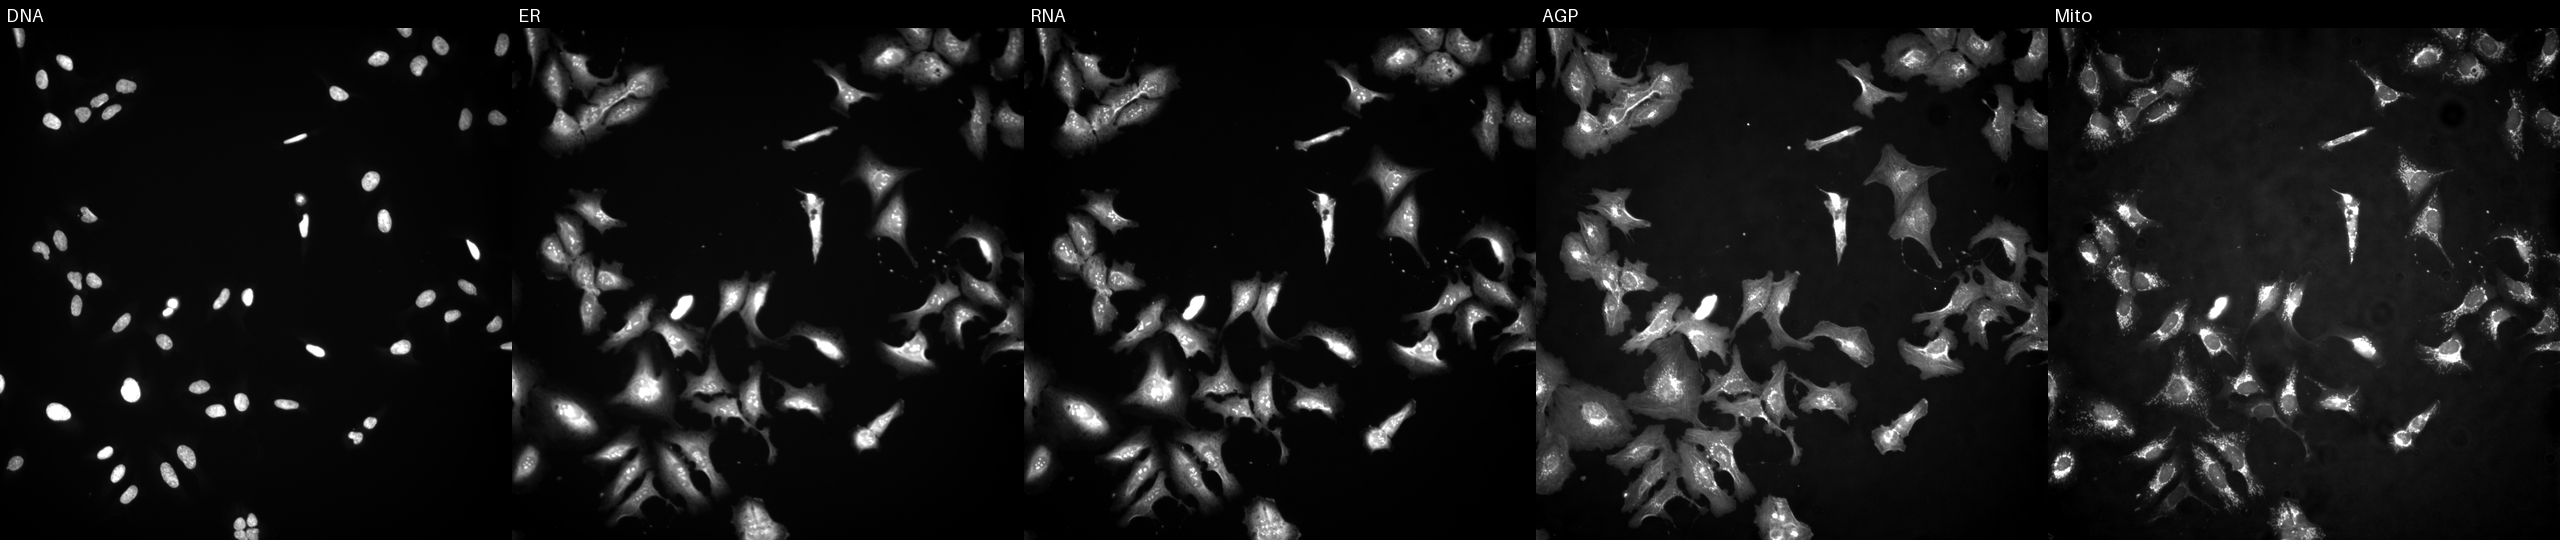
U2OS cells, Cell Painting assay, transduced with an ORF construct for CREB3L4. The five panels, left to right, show DNA (nuclei); ER (endoplasmic reticulum); RNA (nucleoli and cytoplasmic RNA); AGP (actin cytoskeleton, Golgi, and plasma membrane); Mito (mitochondria). Each panel is percentile-stretched 16-bit fluorescence. Source 4, plate BR00117035, well N07.